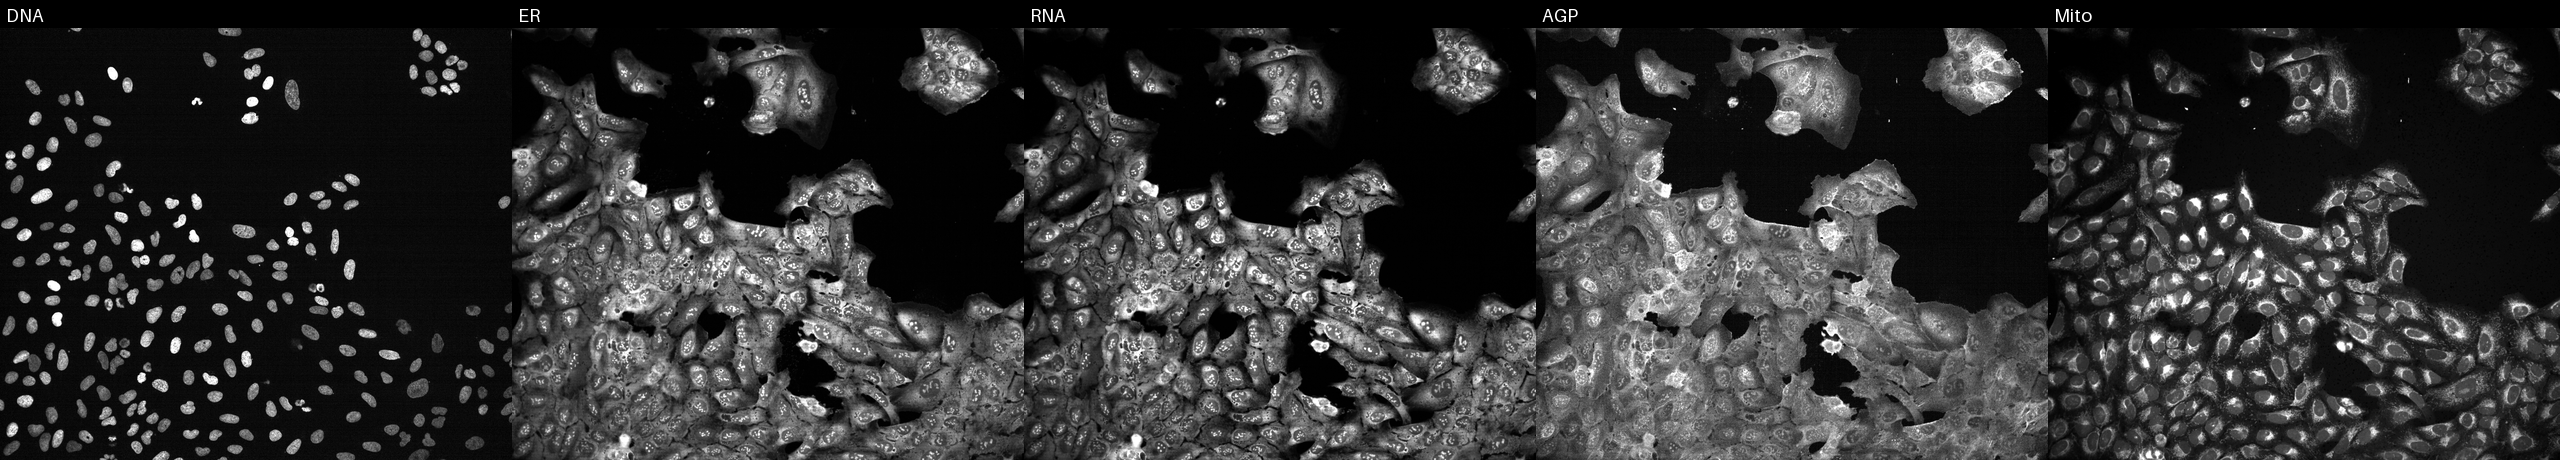
JUMP Cell Painting — CRISPR plate. U2OS cells with HLA-C knocked out by CRISPR (JUMP id JCP2022_803122). Panels show, left to right, DNA (nuclei); ER (endoplasmic reticulum); RNA (nucleoli and cytoplasmic RNA); AGP (actin cytoskeleton, Golgi, and plasma membrane); Mito (mitochondria).